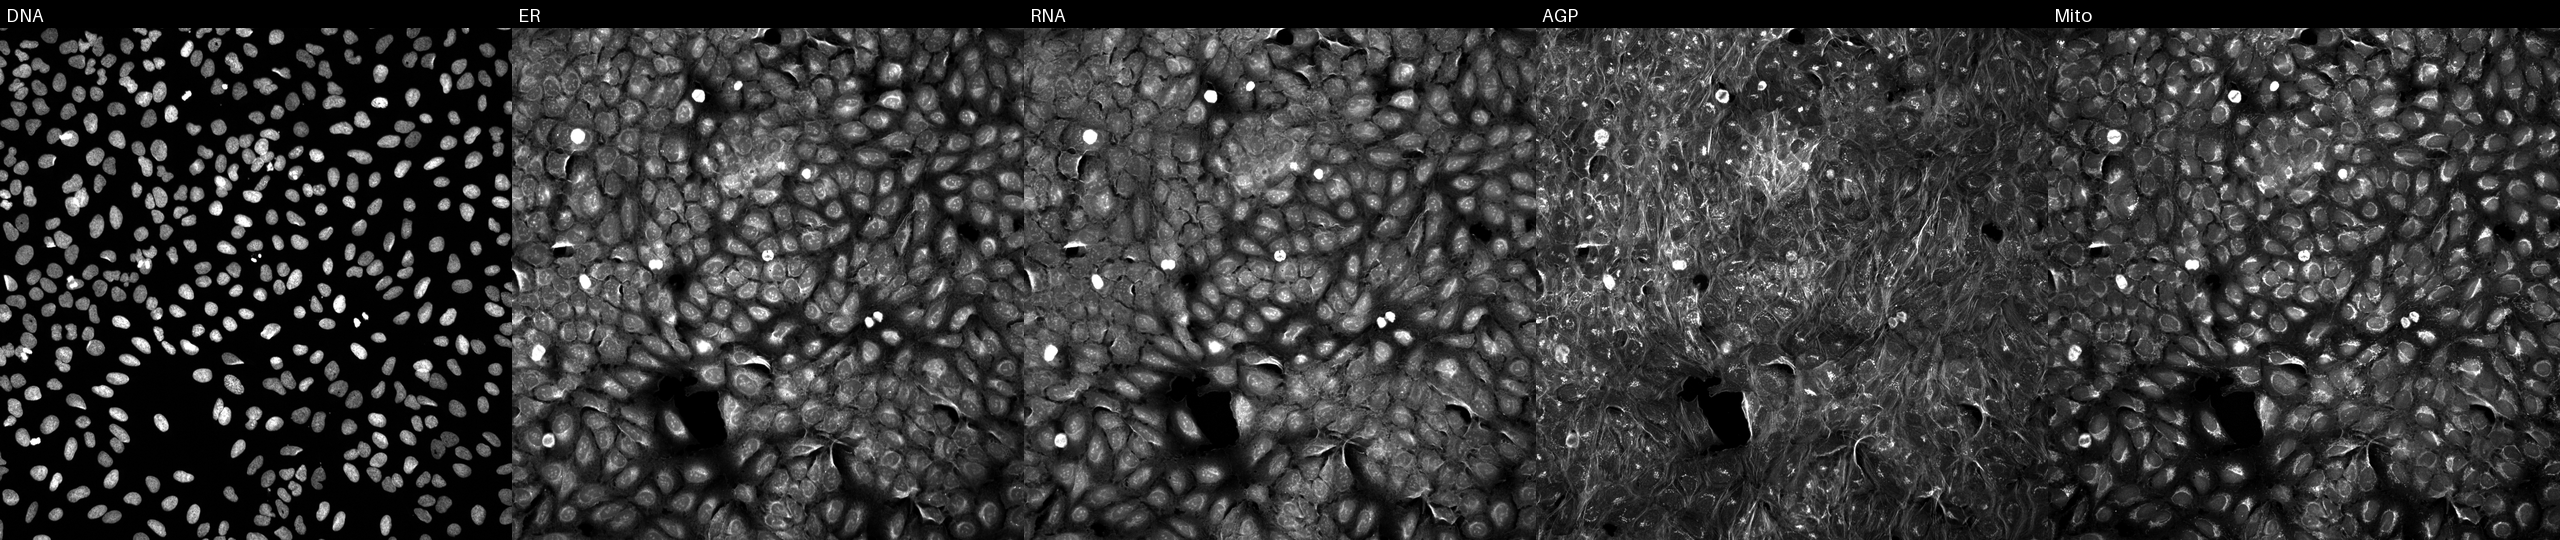
This image strip shows the five Cell Painting channels for a single field of U2OS cells treated with a small-molecule compound. From left to right: DNA (nuclei); ER (endoplasmic reticulum); RNA (nucleoli and cytoplasmic RNA); AGP (actin cytoskeleton, Golgi, and plasma membrane); Mito (mitochondria). Source 5, plate ACPJUM012, well P16.